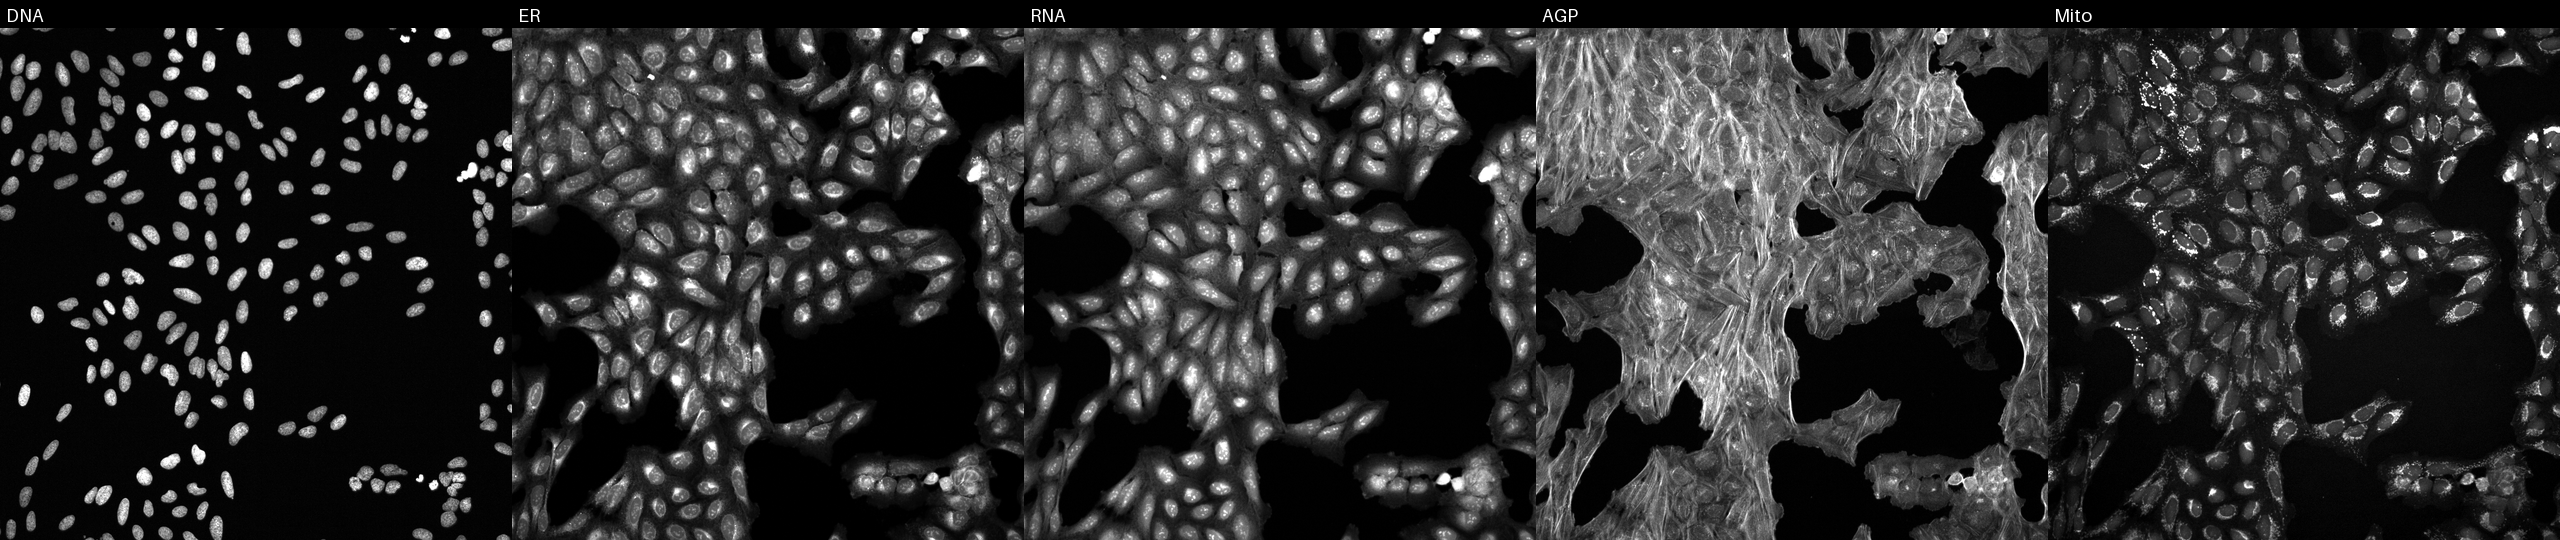
U2OS cells, Cell Painting assay, treated with a small-molecule compound (InChIKey HJYYPODYNSCCOU-UHFFFAOYSA-N) [SMILES: COC1C=COC2(C)Oc3c(C)c(O)c4c(O)c(cc(O)c4c3C2=O)NC(=O)C(C)=CC=CC(C)C(O)C(C)C(O)C(C)C(OC(C)=O)C1C]. Channels (left→right): DNA (nuclei); ER (endoplasmic reticulum); RNA (nucleoli and cytoplasmic RNA); AGP (actin cytoskeleton, Golgi, and plasma membrane); Mito (mitochondria). Each panel is percentile-stretched 16-bit fluorescence.